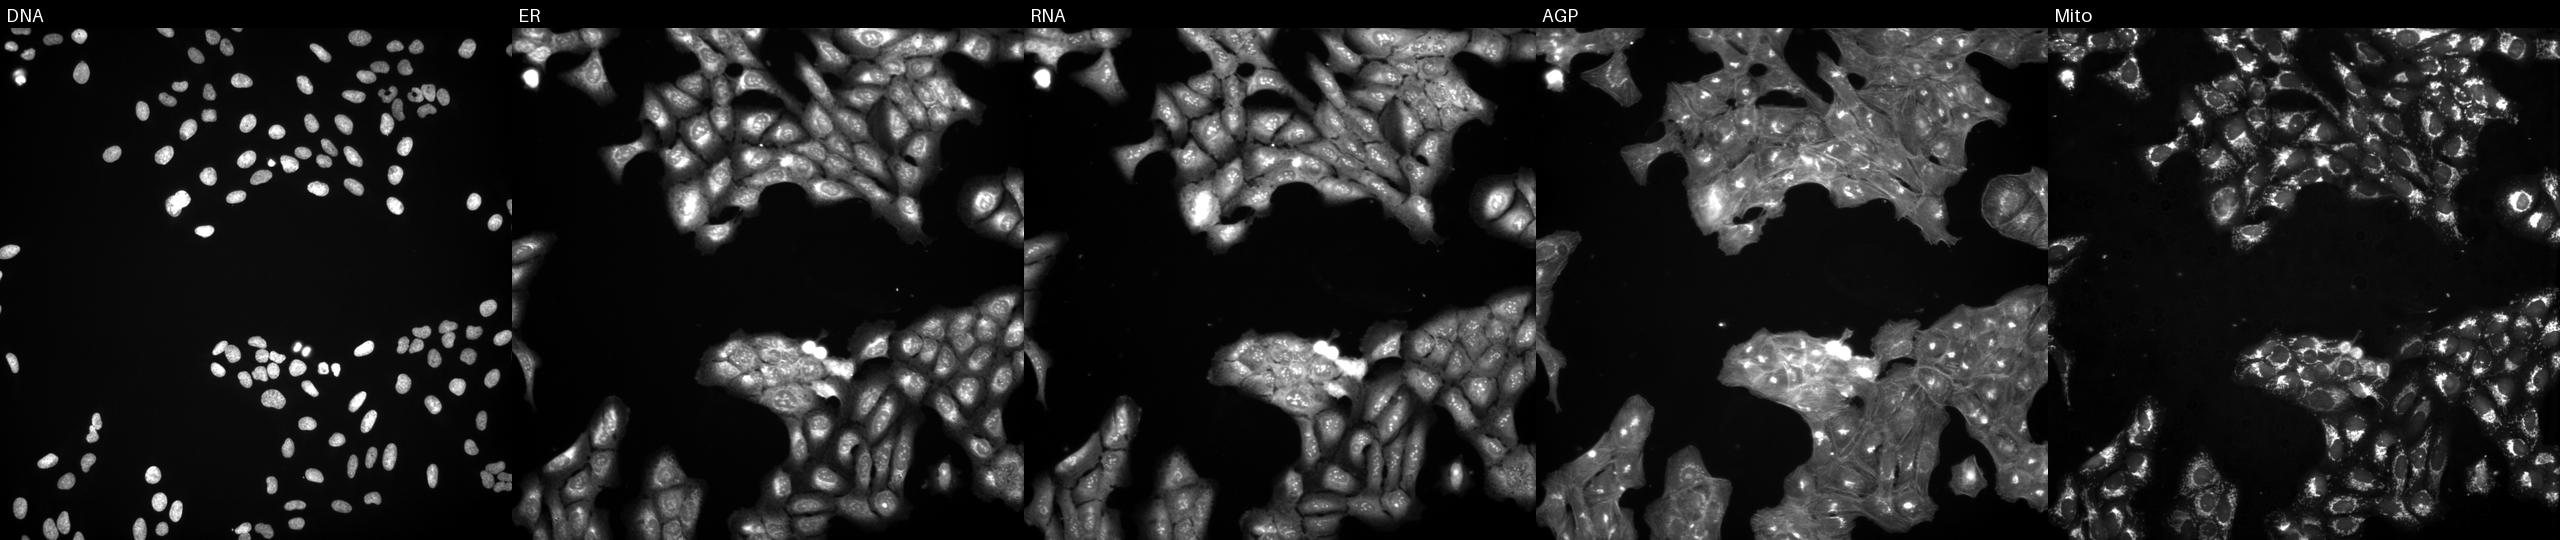
U2OS cells, Cell Painting assay, perturbed with a small-molecule compound (InChIKey ORGNRSIXAIRUBX-UHFFFAOYSA-N) (JUMP id JCP2022_065626). The five panels, left to right, show Hoechst 33342, concanavalin A, SYTO 14, phalloidin and WGA, MitoTracker. Each panel is percentile-stretched 16-bit fluorescence.